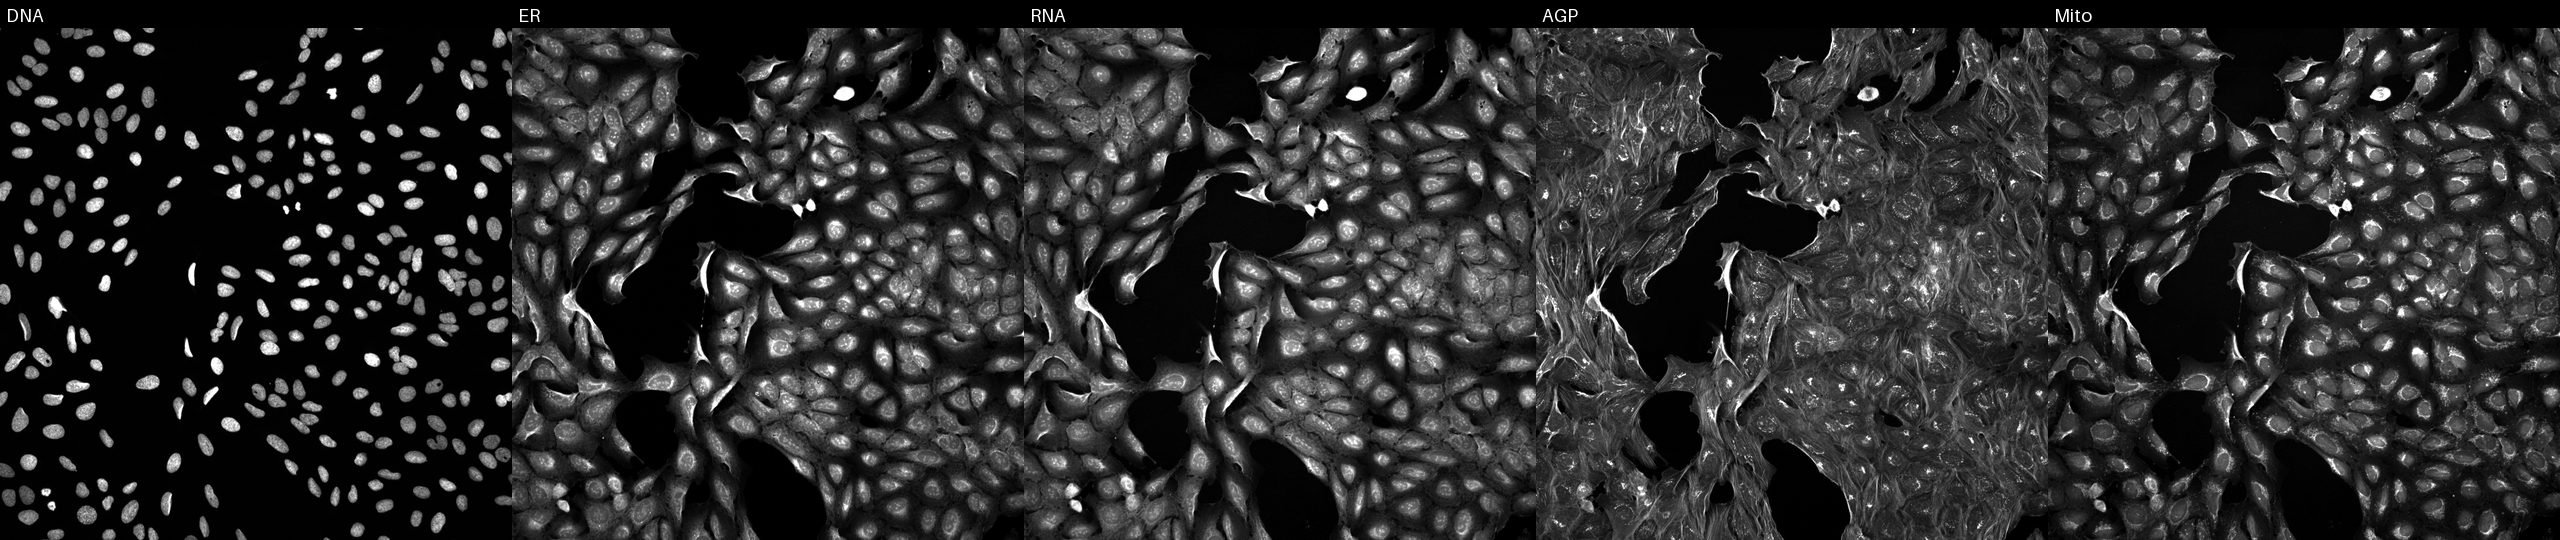
The five panels, left to right, show Hoechst 33342, concanavalin A, SYTO 14, phalloidin and WGA, MitoTracker. U2OS osteosarcoma cells exposed to a small-molecule compound. Cell Painting assay, JUMP-CP dataset. Source 5, plate ACPJUM032, well N05.